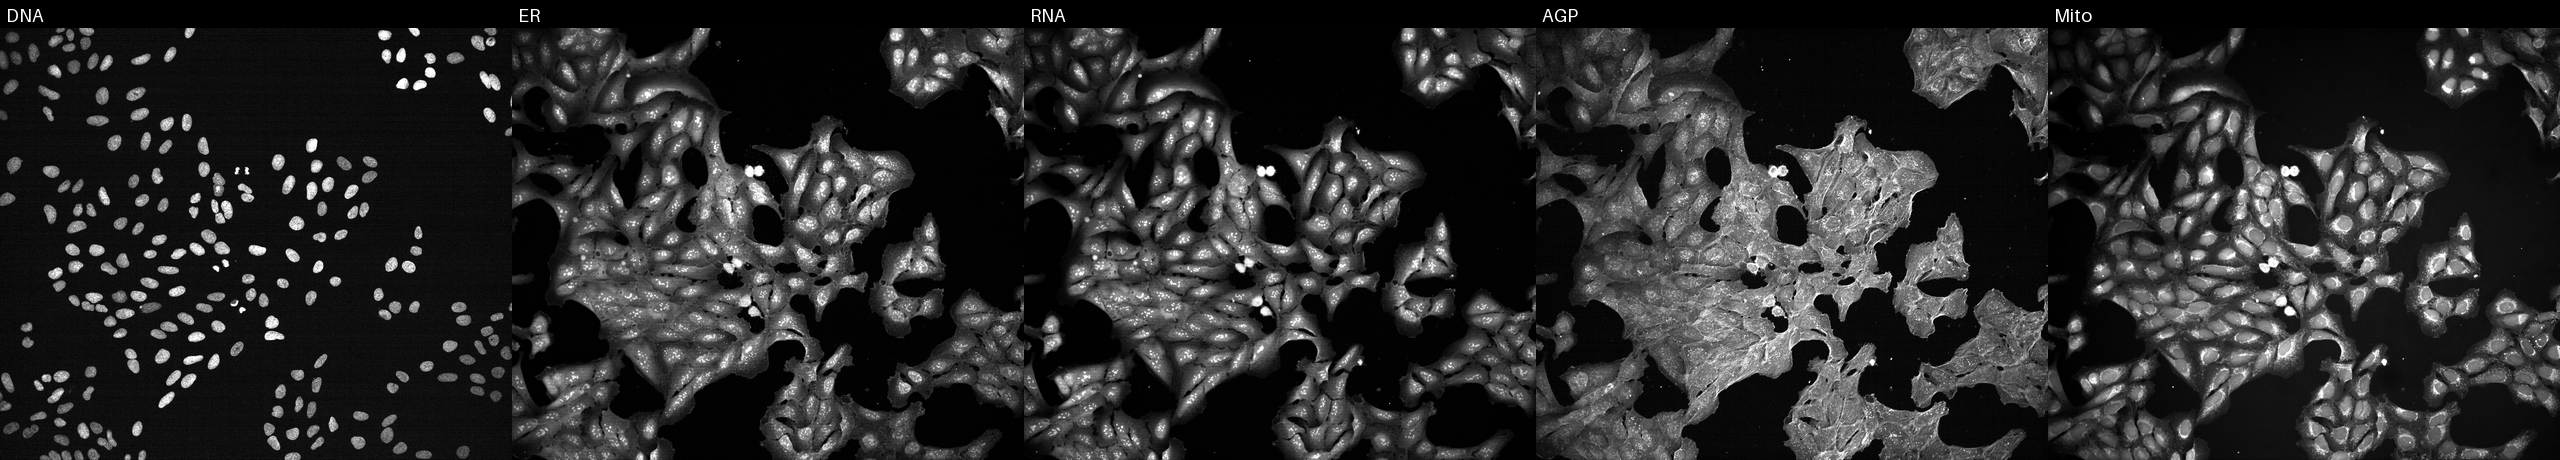
Five-channel Cell Painting image of U2OS cells perturbed with a small-molecule compound (InChIKey SZBGQDXLNMELTB-UHFFFAOYSA-N) [SMILES: CN(C(=O)c1ccc(F)cc1C(F)(F)F)C1CCN(c2nnc(-c3ccnn3C)c3ccccc23)CC1]. Panels show, left to right, Hoechst 33342, concanavalin A, SYTO 14, phalloidin and WGA, MitoTracker. Source 7, plate CP2-SC1-25, well N22.